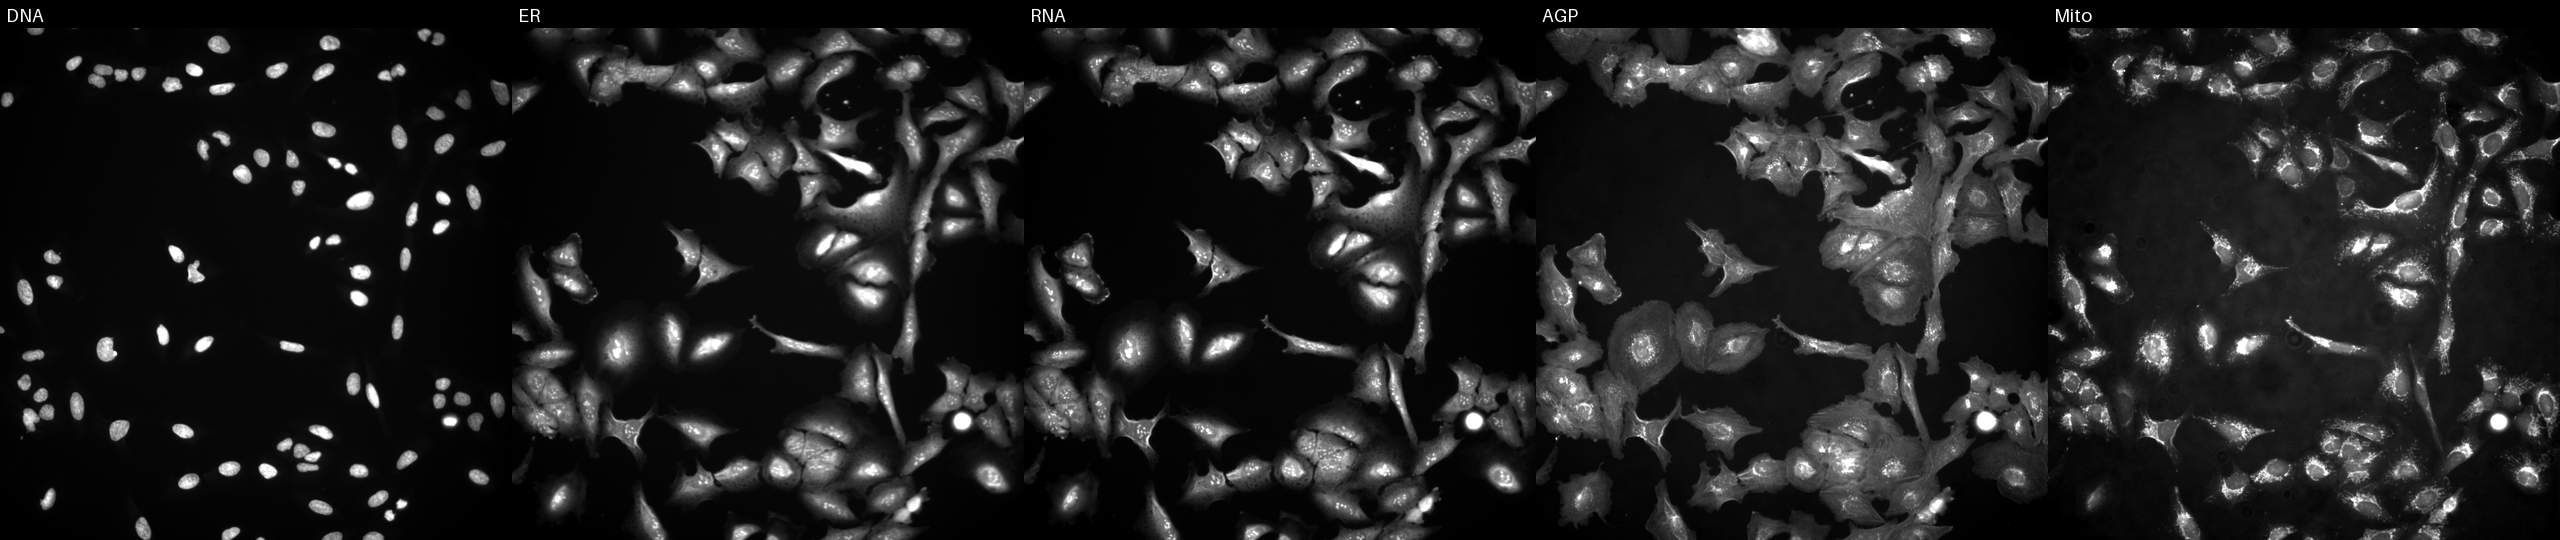
This image strip shows the five Cell Painting channels for a single field of U2OS cells transduced with an ORF construct for ZNF449. Panels show, left to right, DNA, ER, RNA, AGP, and Mito.